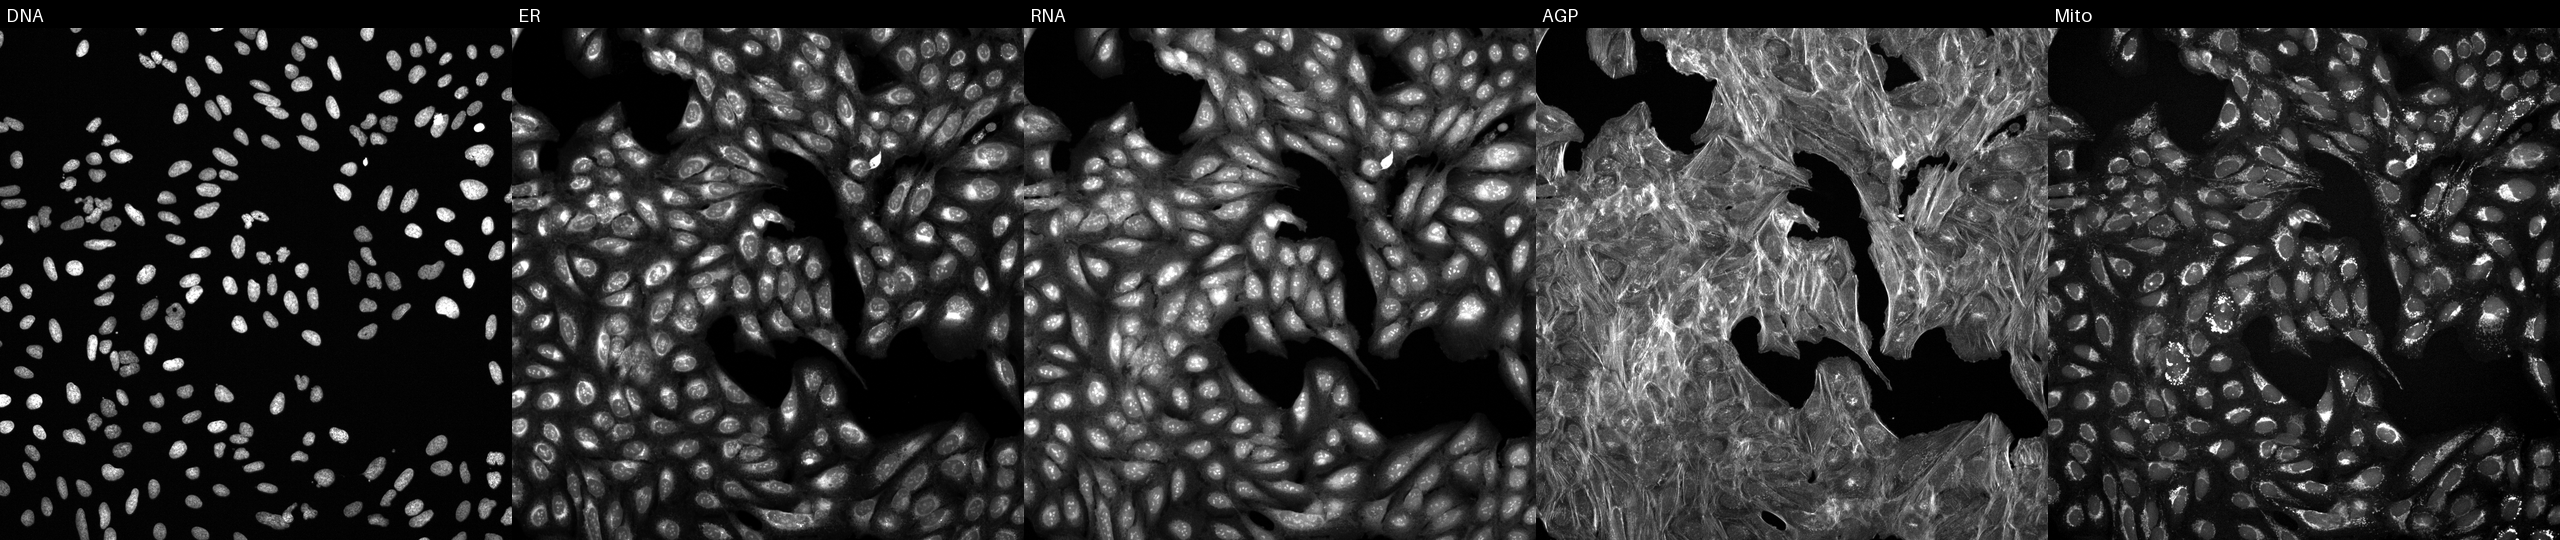
This image strip shows the five Cell Painting channels for a single field of U2OS cells perturbed with a small-molecule compound (InChIKey ZOFYHBSRKQPWRC-UHFFFAOYSA-N) [SMILES: COc1cccc(NS(=O)(=O)c2cc3c(cc2Cl)N(C(C)=O)CCO3)c1]. Channels (left→right): DNA, ER, RNA, AGP, and Mito. Source 6, plate 110000293082, well G09.